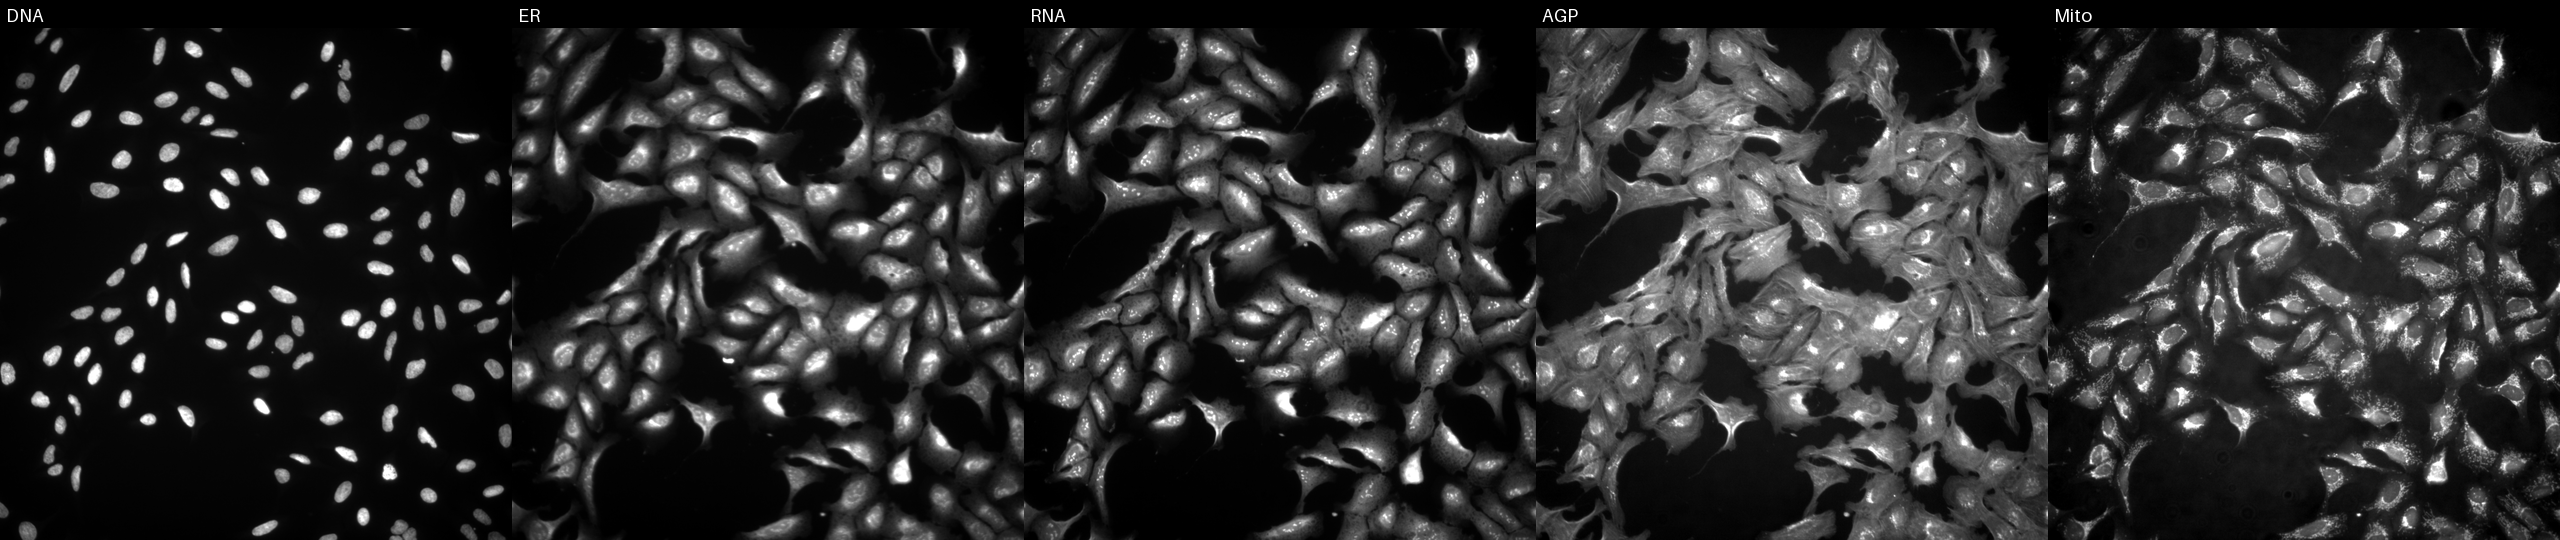
JUMP Cell Painting — ORF plate. U2OS cells transduced with an ORF construct for RAB11A. From left to right: DNA (nuclei); ER (endoplasmic reticulum); RNA (nucleoli and cytoplasmic RNA); AGP (actin cytoskeleton, Golgi, and plasma membrane); Mito (mitochondria).